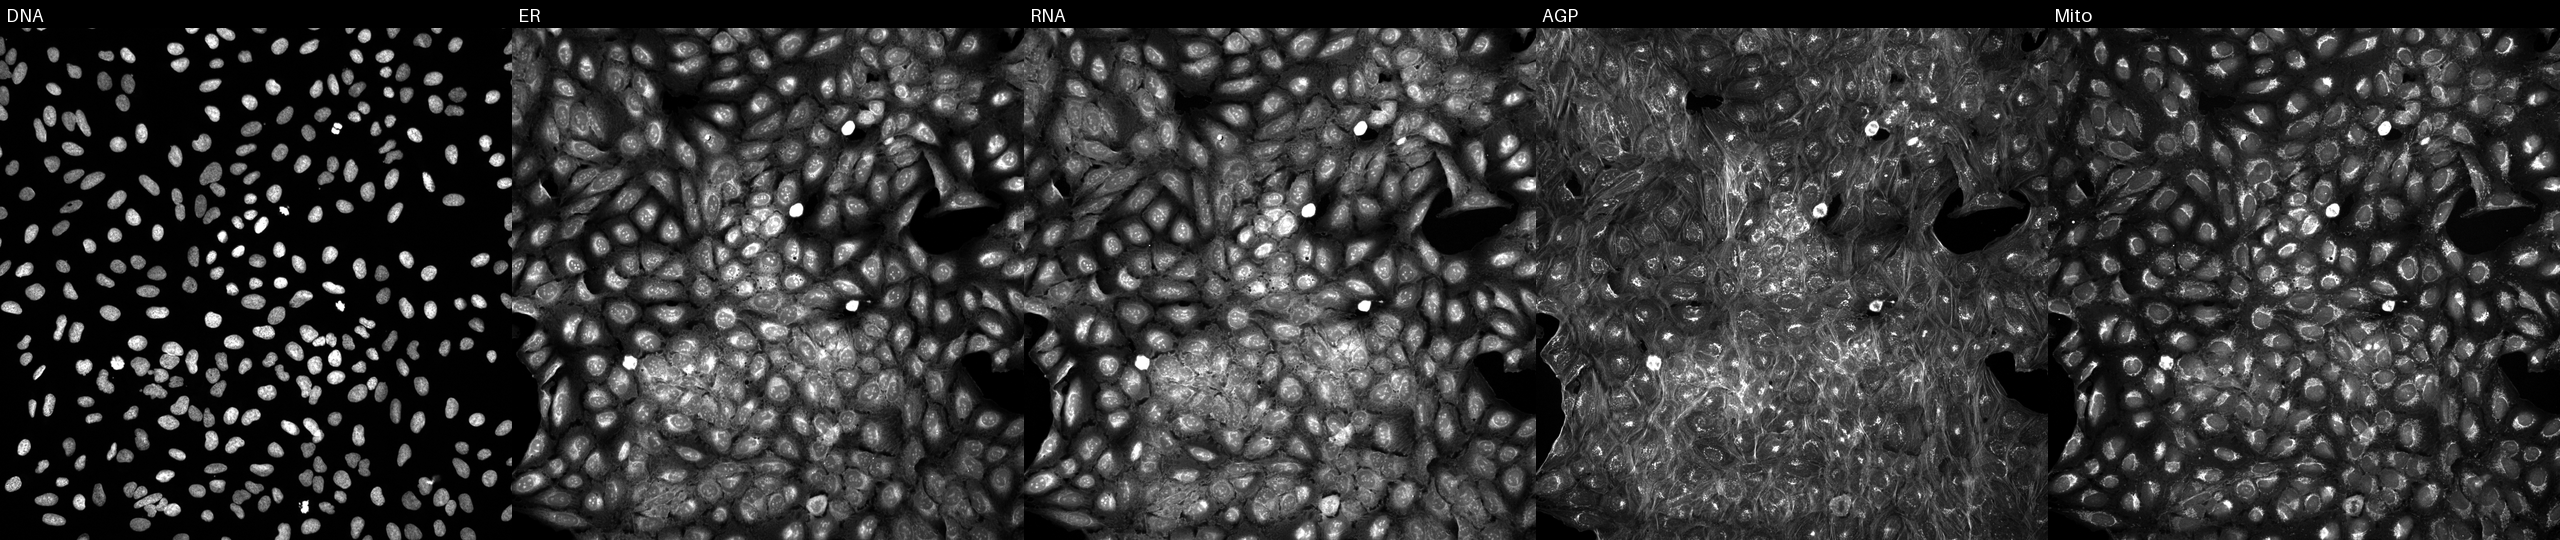
The five panels, left to right, show Hoechst 33342, concanavalin A, SYTO 14, phalloidin and WGA, MitoTracker. U2OS osteosarcoma cells exposed to a small-molecule compound [SMILES: O=c1cc(-c2cccc3c2Sc2ccccc2S3)oc(N2CCOCC2)c1]. Cell Painting assay, JUMP-CP dataset.